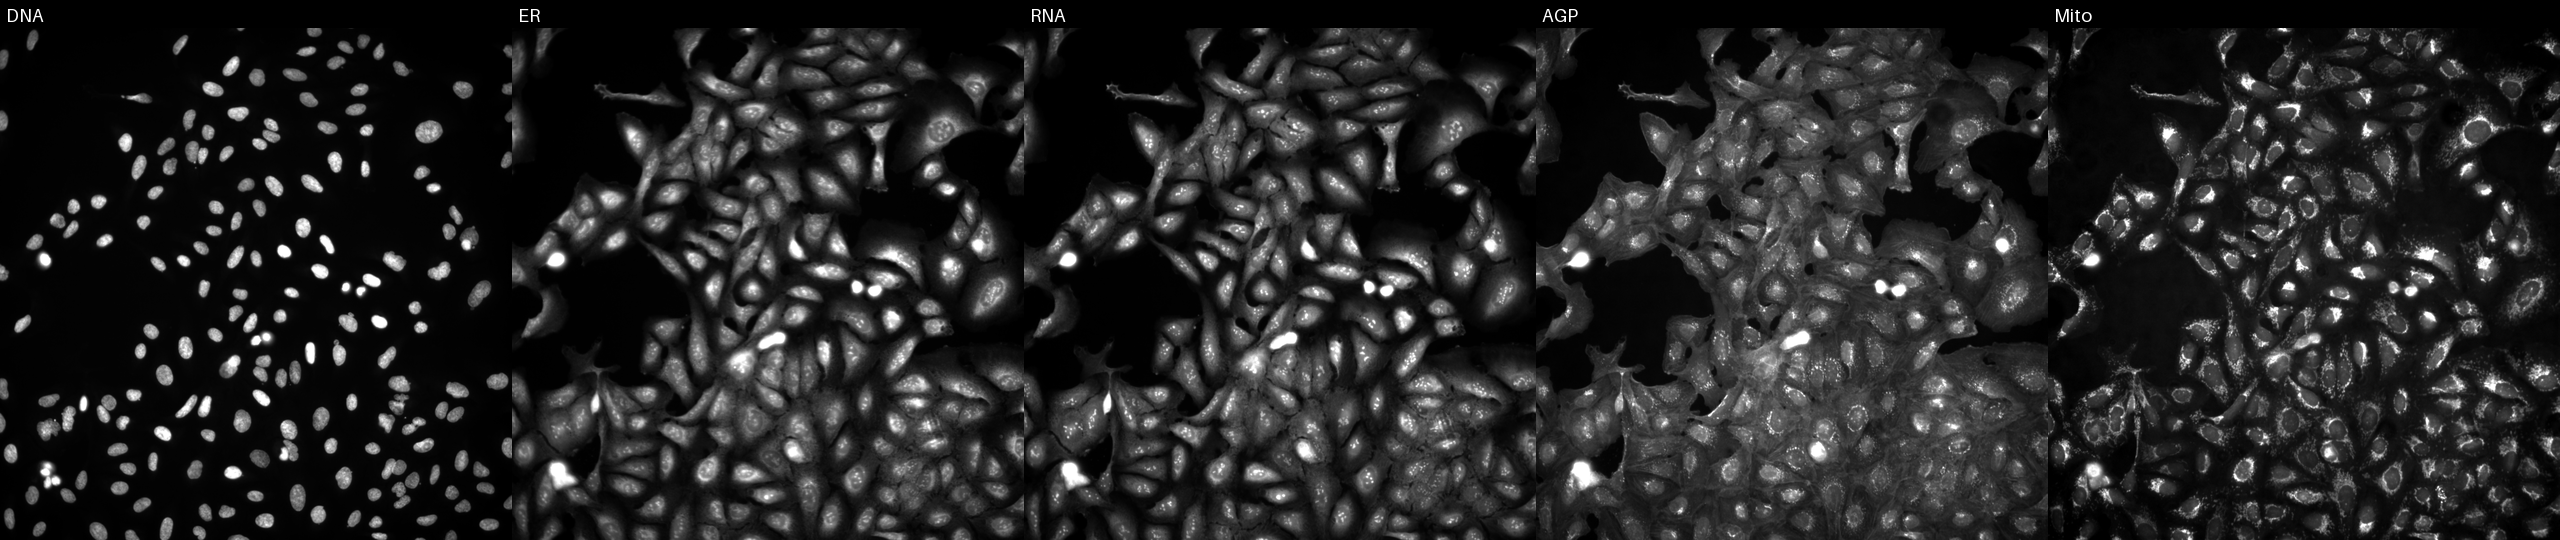
Panels show, left to right, Hoechst 33342, concanavalin A, SYTO 14, phalloidin and WGA, MitoTracker. U2OS osteosarcoma cells in an empty control well (no perturbation) (JUMP id JCP2022_999999). Cell Painting assay, JUMP-CP dataset.